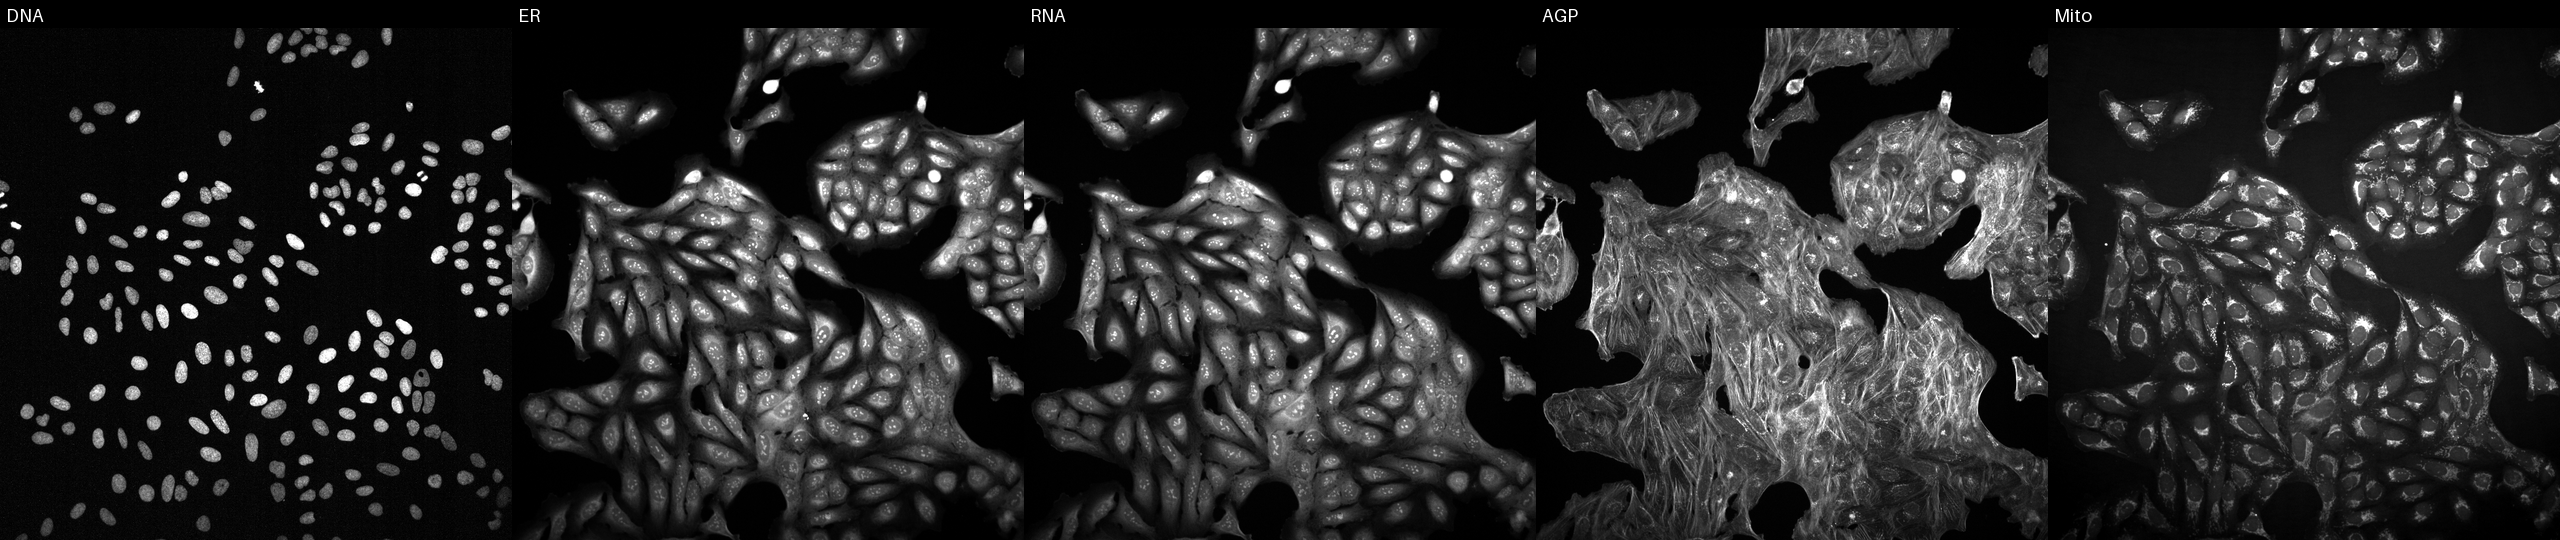
From left to right: DNA, ER, RNA, AGP, and Mito. U2OS osteosarcoma cells perturbed with a small-molecule compound (JUMP id JCP2022_027911). Cell Painting assay, JUMP-CP dataset.